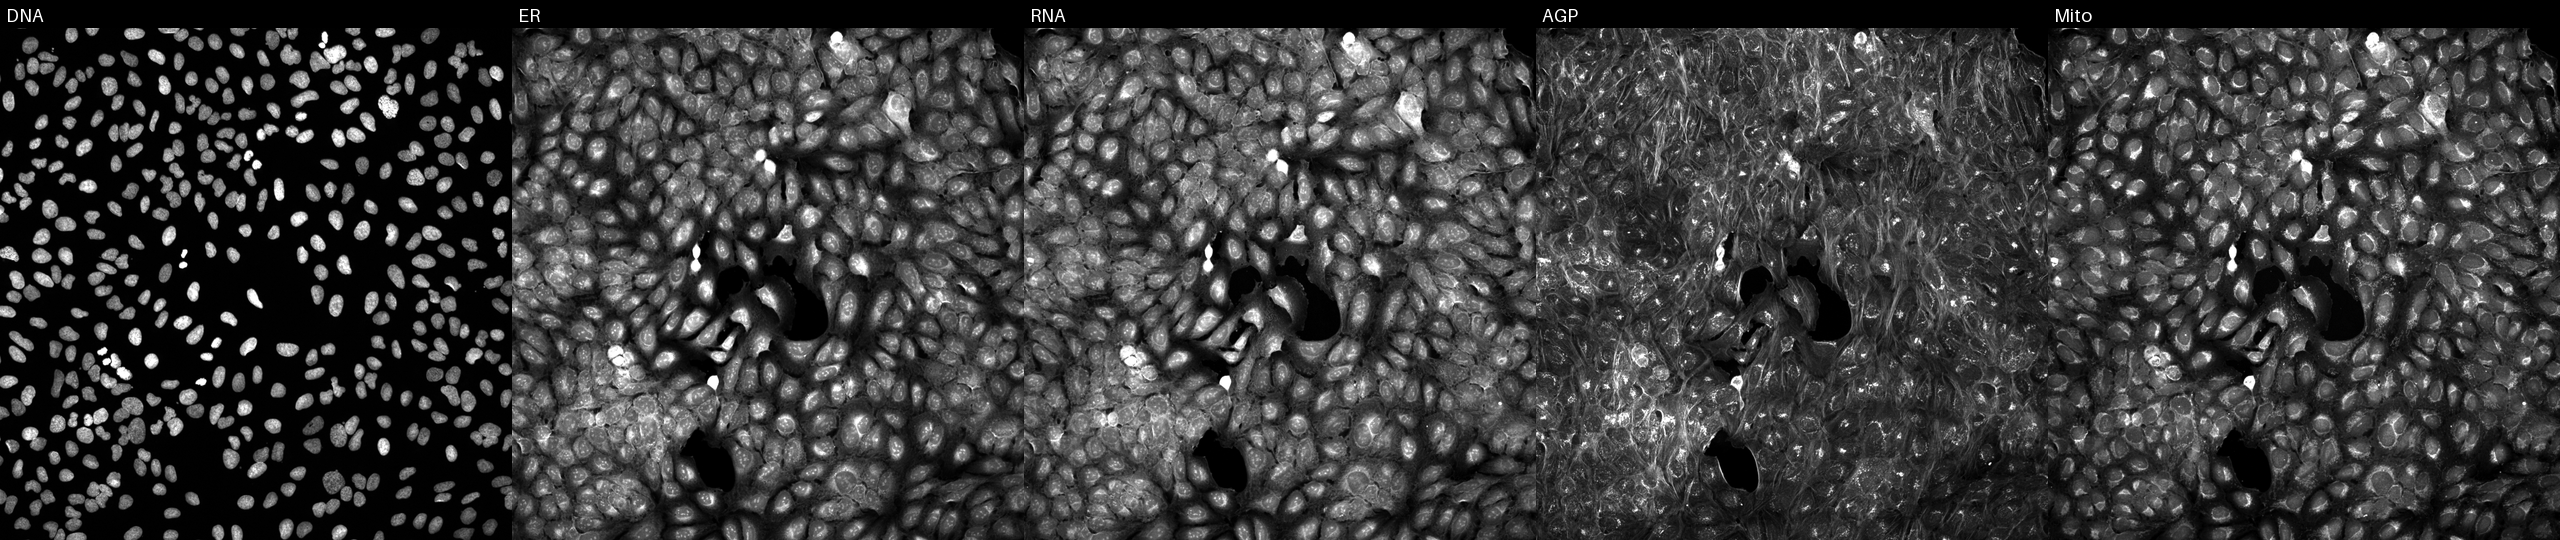
This image strip shows the five Cell Painting channels for a single field of U2OS cells exposed to a small-molecule compound. Panels show, left to right, DNA (nuclei); ER (endoplasmic reticulum); RNA (nucleoli and cytoplasmic RNA); AGP (actin cytoskeleton, Golgi, and plasma membrane); Mito (mitochondria). Source 5, plate APTJUM105, well J08.